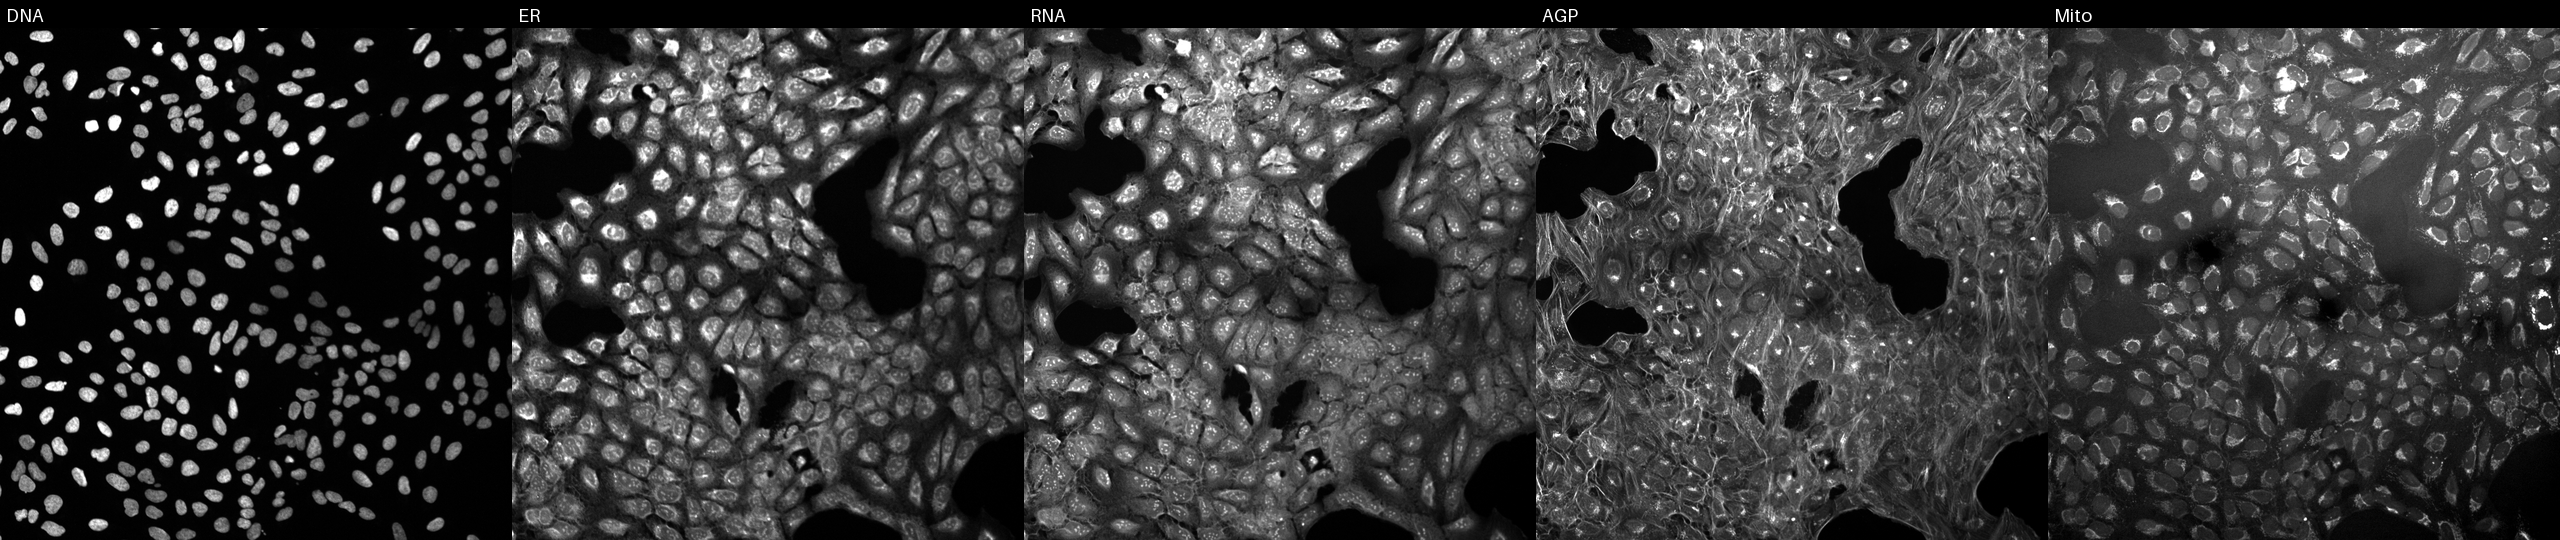
High-content fluorescence microscopy (Cell Painting). Cell line: U2OS. Perturbation: untreated (empty-well control). Panels show, left to right, DNA (nuclei); ER (endoplasmic reticulum); RNA (nucleoli and cytoplasmic RNA); AGP (actin cytoskeleton, Golgi, and plasma membrane); Mito (mitochondria).